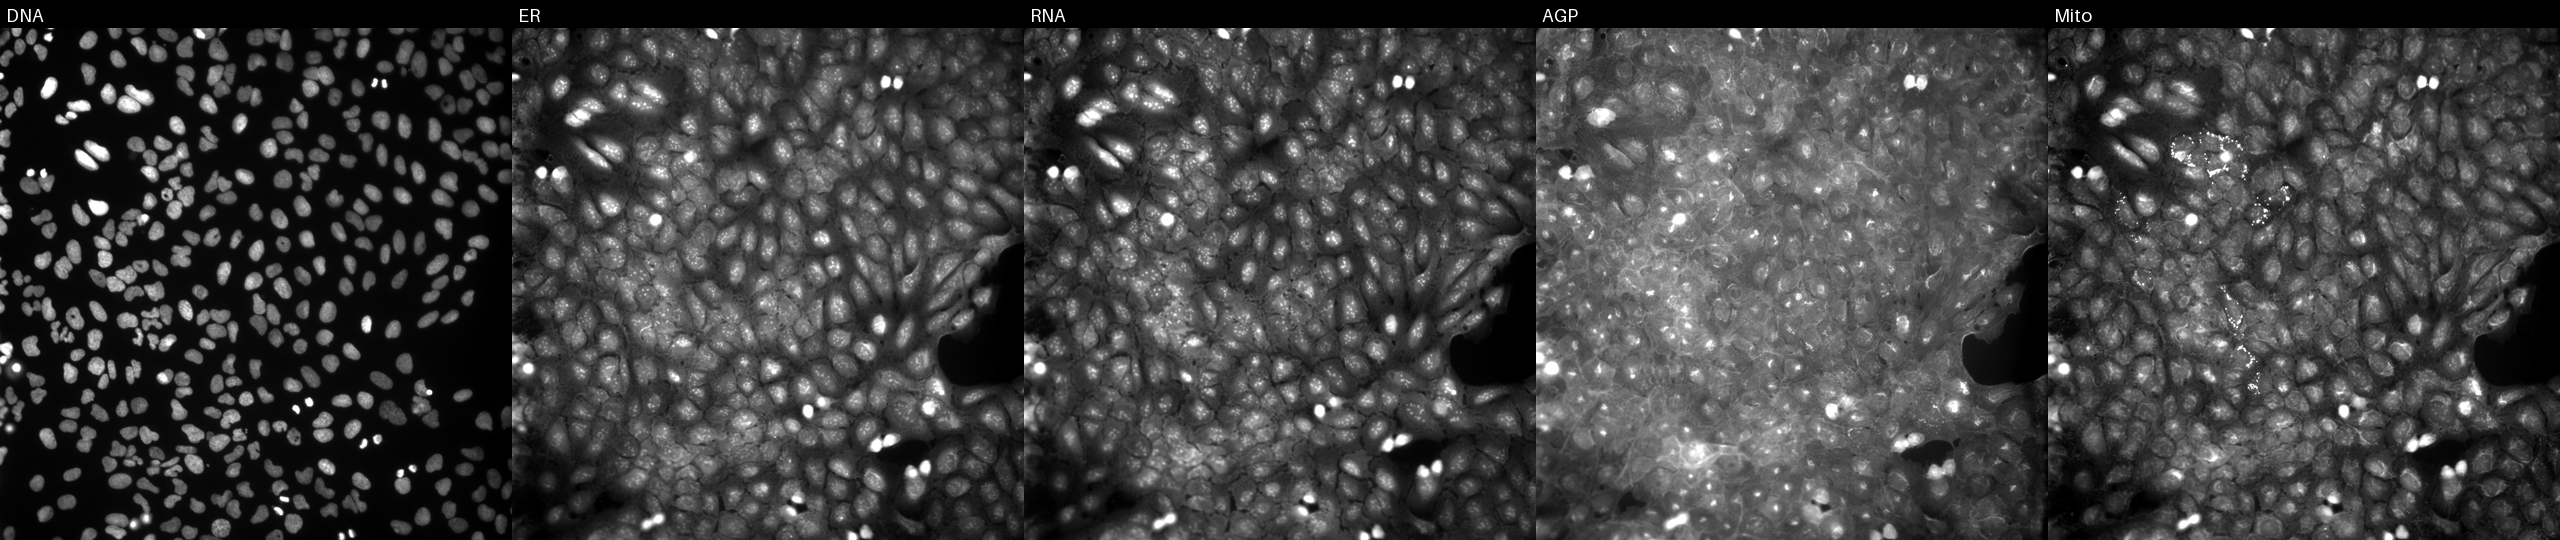
This image strip shows the five Cell Painting channels for a single field of U2OS cells treated with a small-molecule compound (JUMP id JCP2022_070509). The five panels, left to right, show Hoechst 33342, concanavalin A, SYTO 14, phalloidin and WGA, MitoTracker.